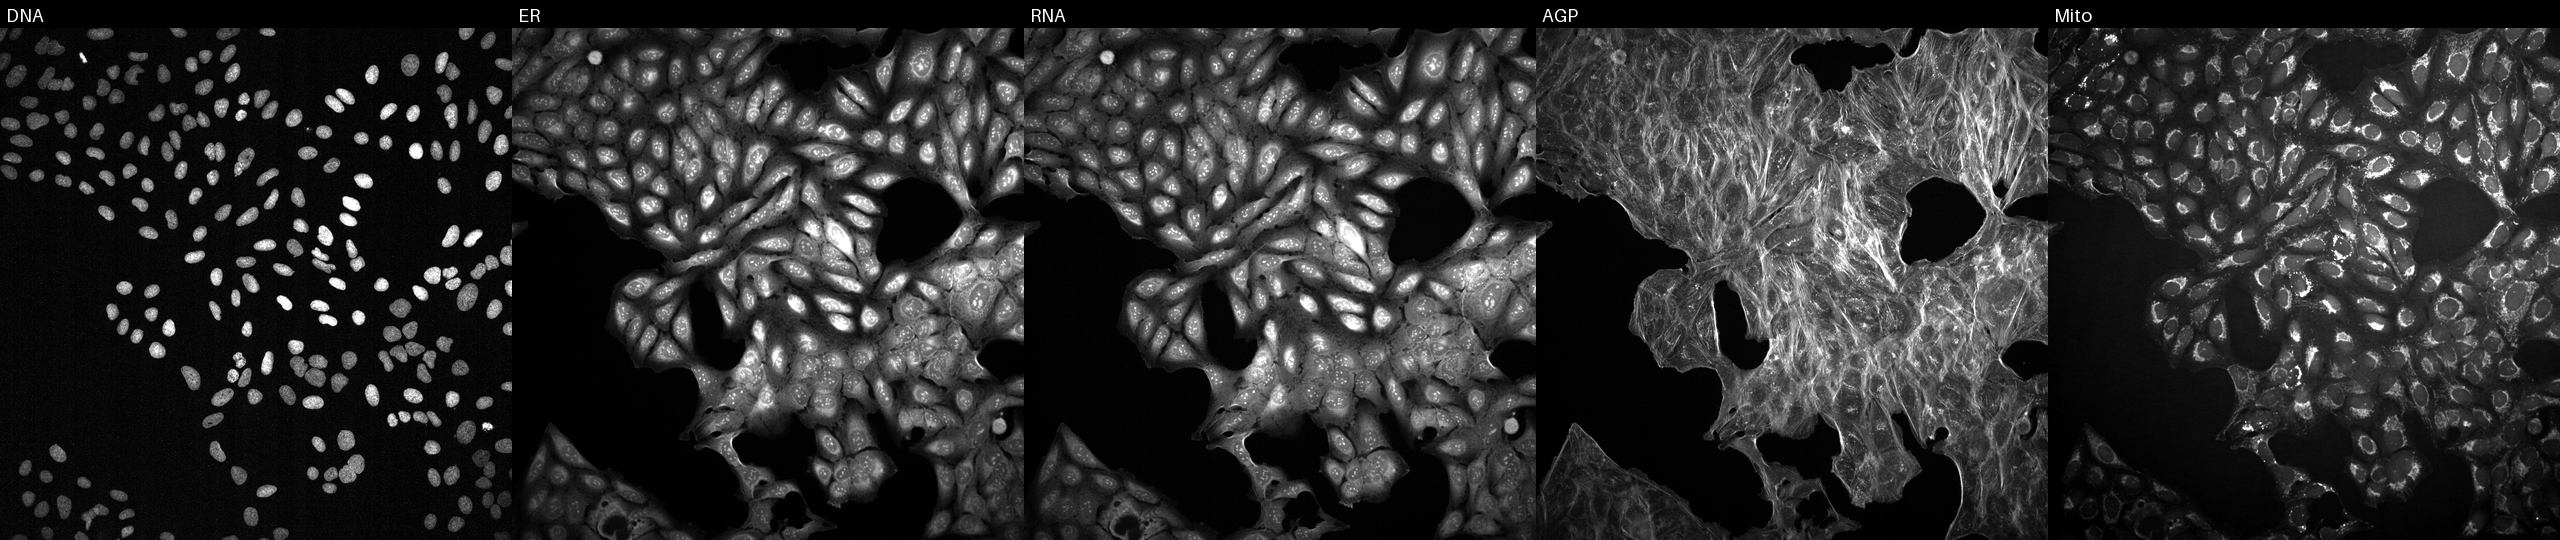
Five-channel Cell Painting image of U2OS cells perturbed with a small-molecule compound (InChIKey RIJLVEAXPNLDTC-UHFFFAOYSA-N). From left to right: Hoechst 33342, concanavalin A, SYTO 14, phalloidin and WGA, MitoTracker.